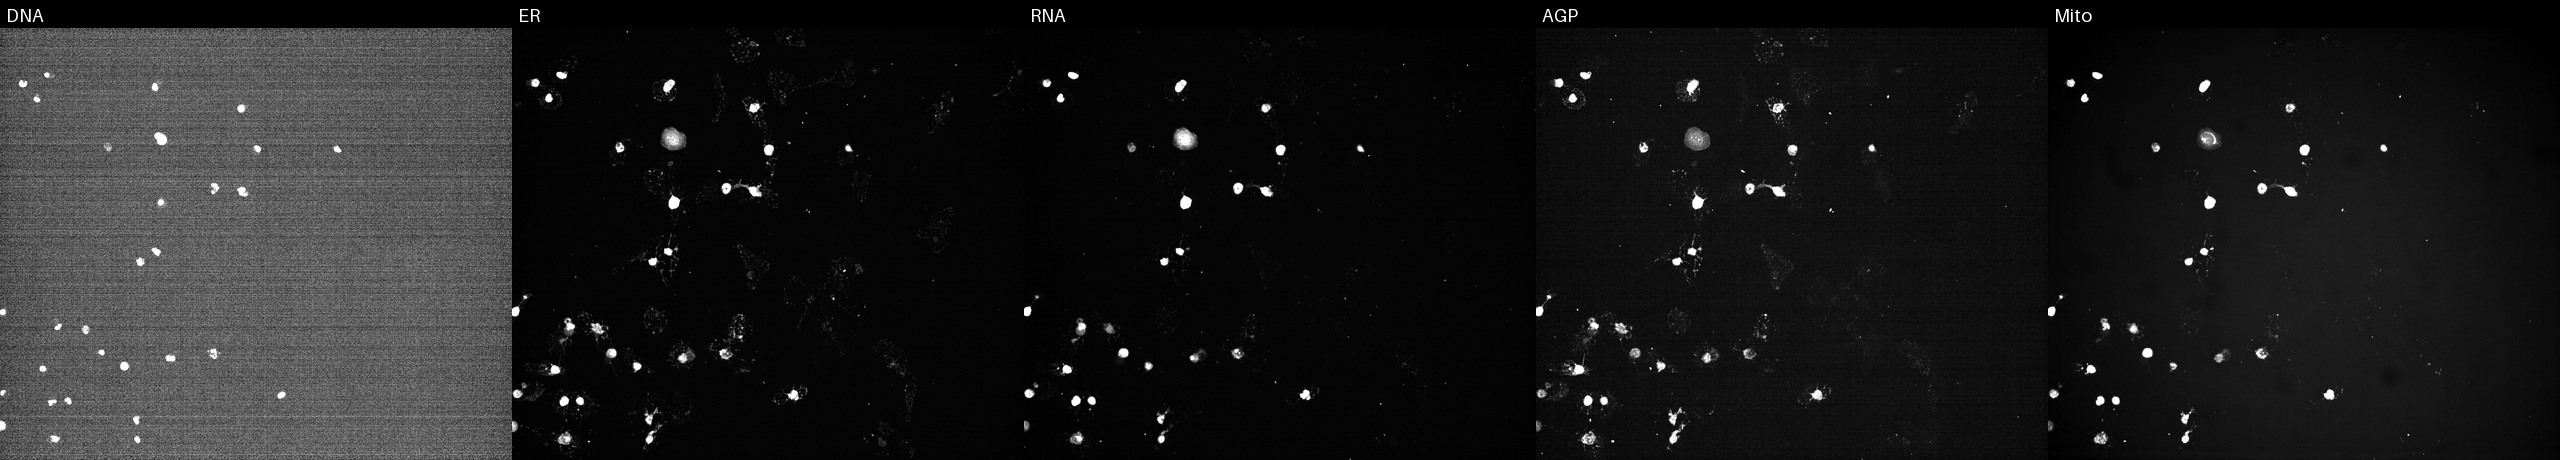
High-content fluorescence microscopy (Cell Painting). Cell line: U2OS. Perturbation: perturbed with a small-molecule compound (InChIKey RXWNCPJZOCPEPQ-UHFFFAOYSA-N) (JUMP id JCP2022_081430). The five panels, left to right, show DNA (nuclei); ER (endoplasmic reticulum); RNA (nucleoli and cytoplasmic RNA); AGP (actin cytoskeleton, Golgi, and plasma membrane); Mito (mitochondria). Source 7, plate CP3-SC1-25, well G10.